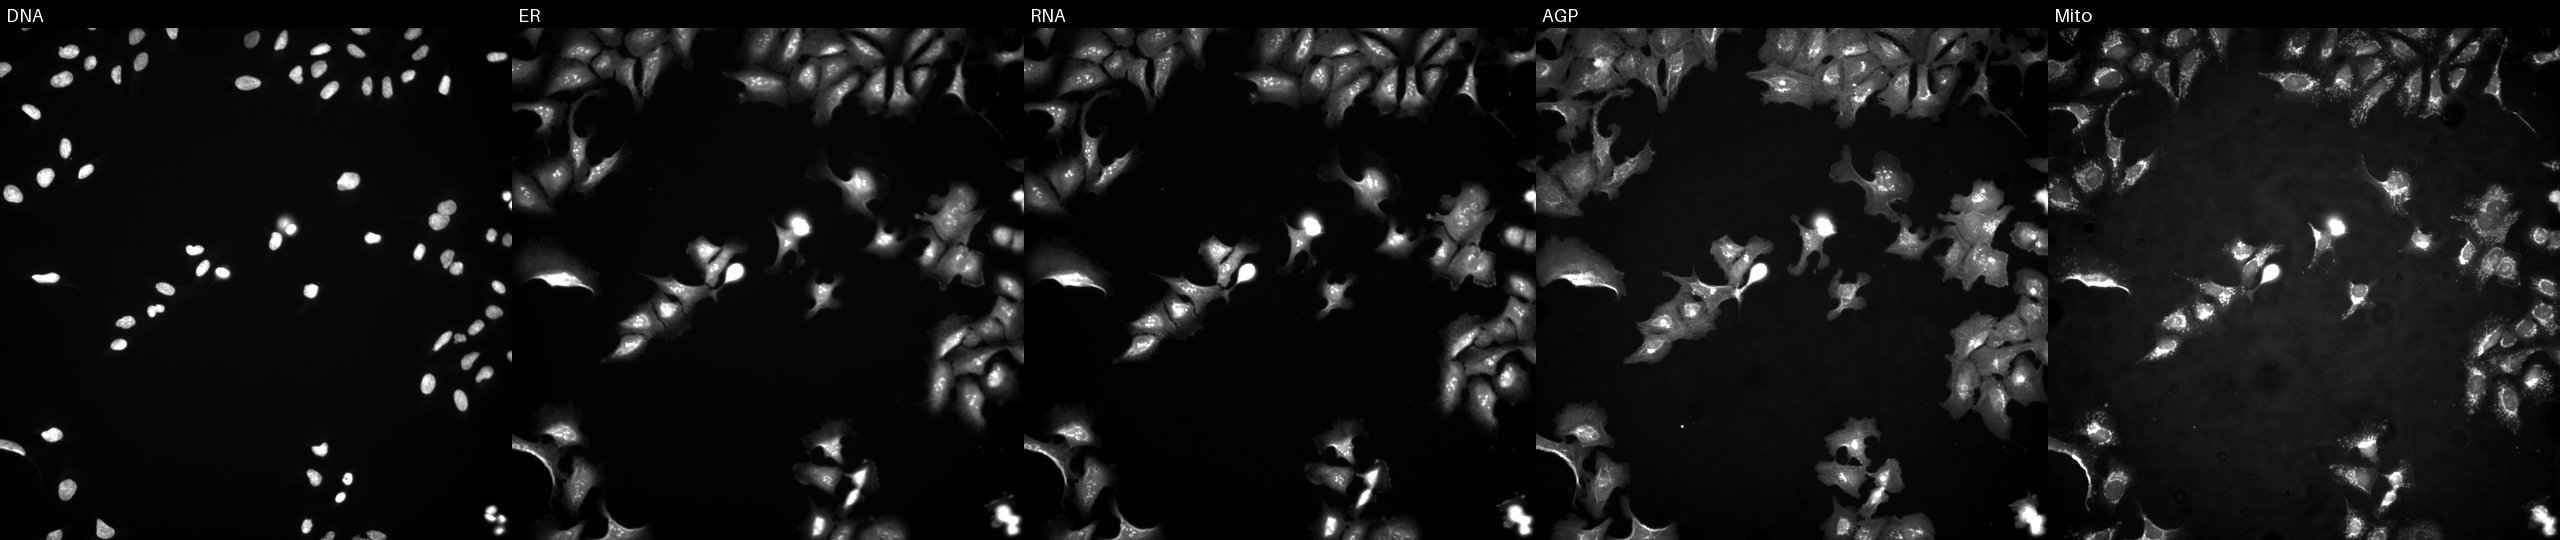
JUMP Cell Painting — ORF plate. U2OS cells transduced with an ORF construct for ELF4. Panels show, left to right, DNA, ER, RNA, AGP, and Mito.